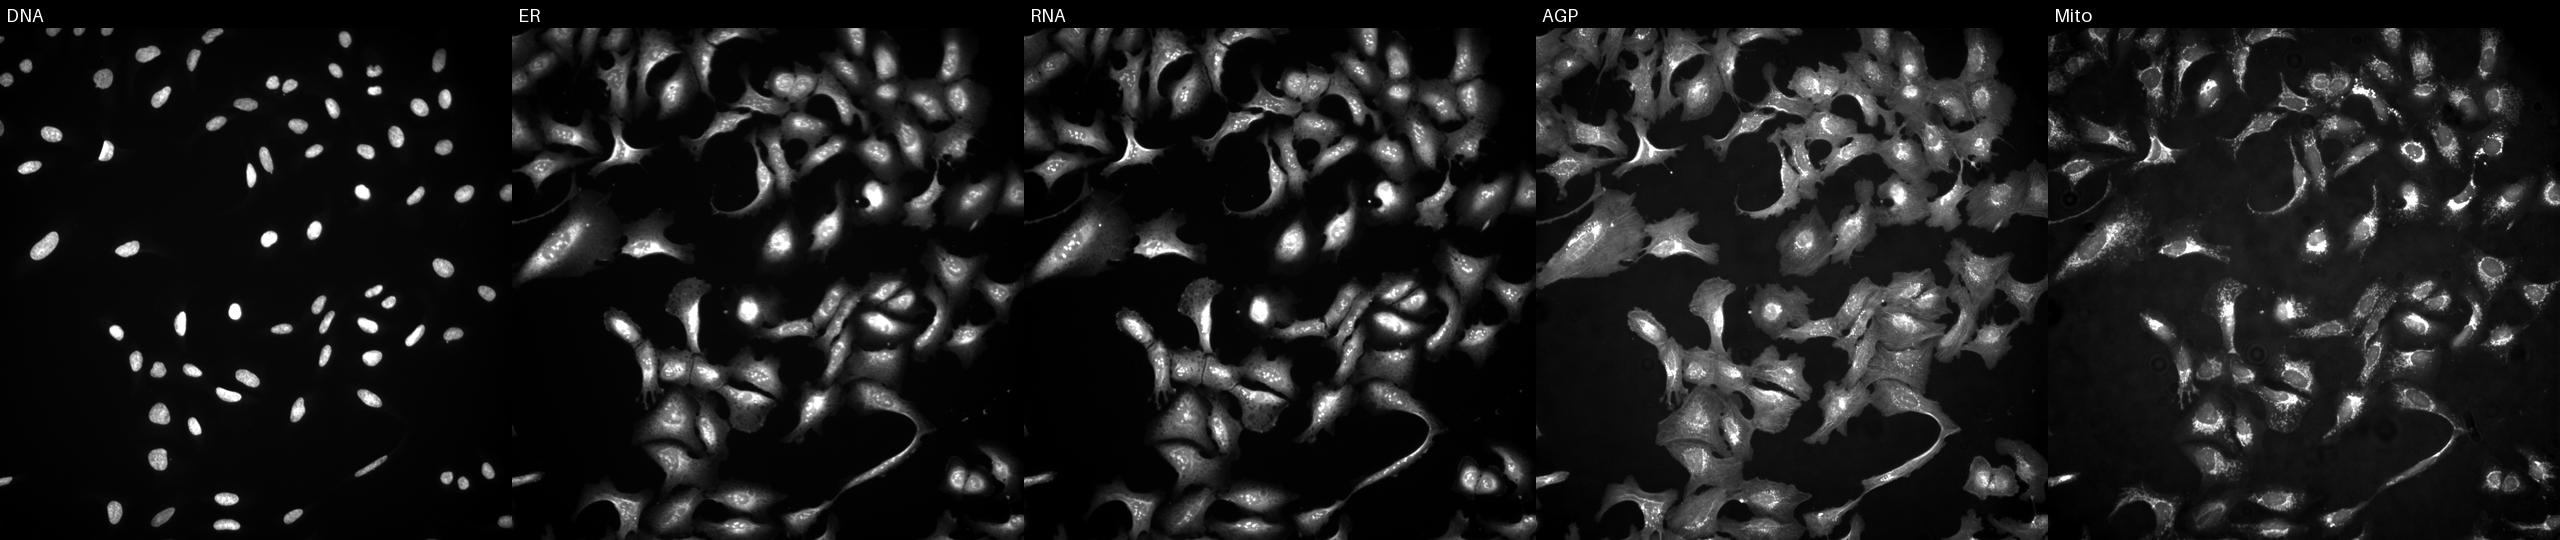
Five-channel Cell Painting image of U2OS cells with TBC1D9B overexpressed (ORF). Panels show, left to right, DNA (nuclei); ER (endoplasmic reticulum); RNA (nucleoli and cytoplasmic RNA); AGP (actin cytoskeleton, Golgi, and plasma membrane); Mito (mitochondria).